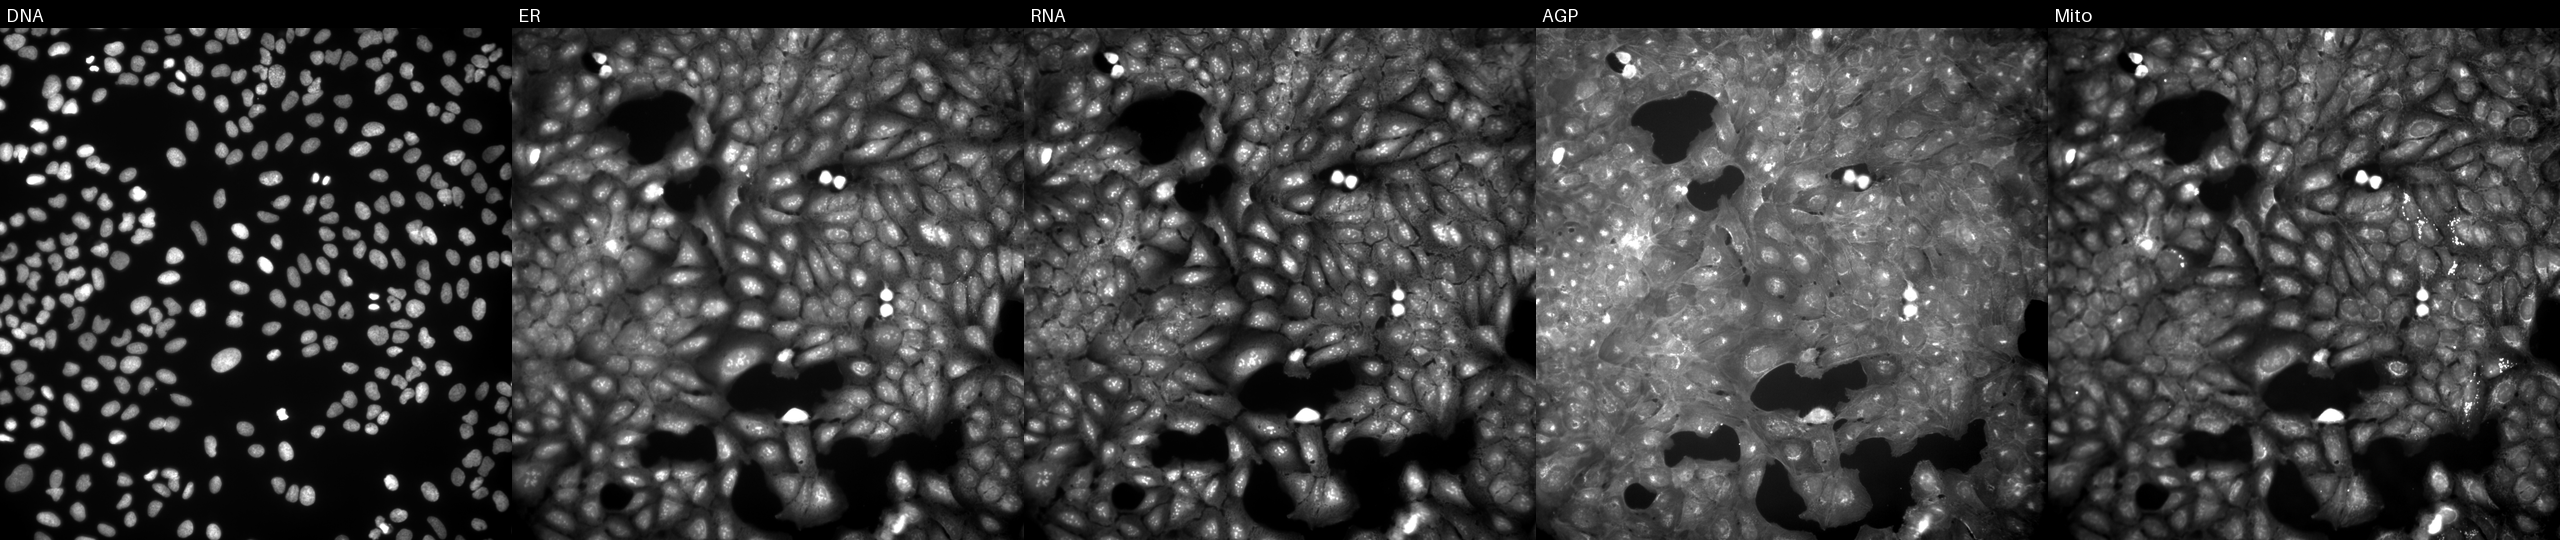
The five panels, left to right, show DNA, ER, RNA, AGP, and Mito. U2OS osteosarcoma cells exposed to the positive-control compound TC-S-7004. Cell Painting assay, JUMP-CP dataset.